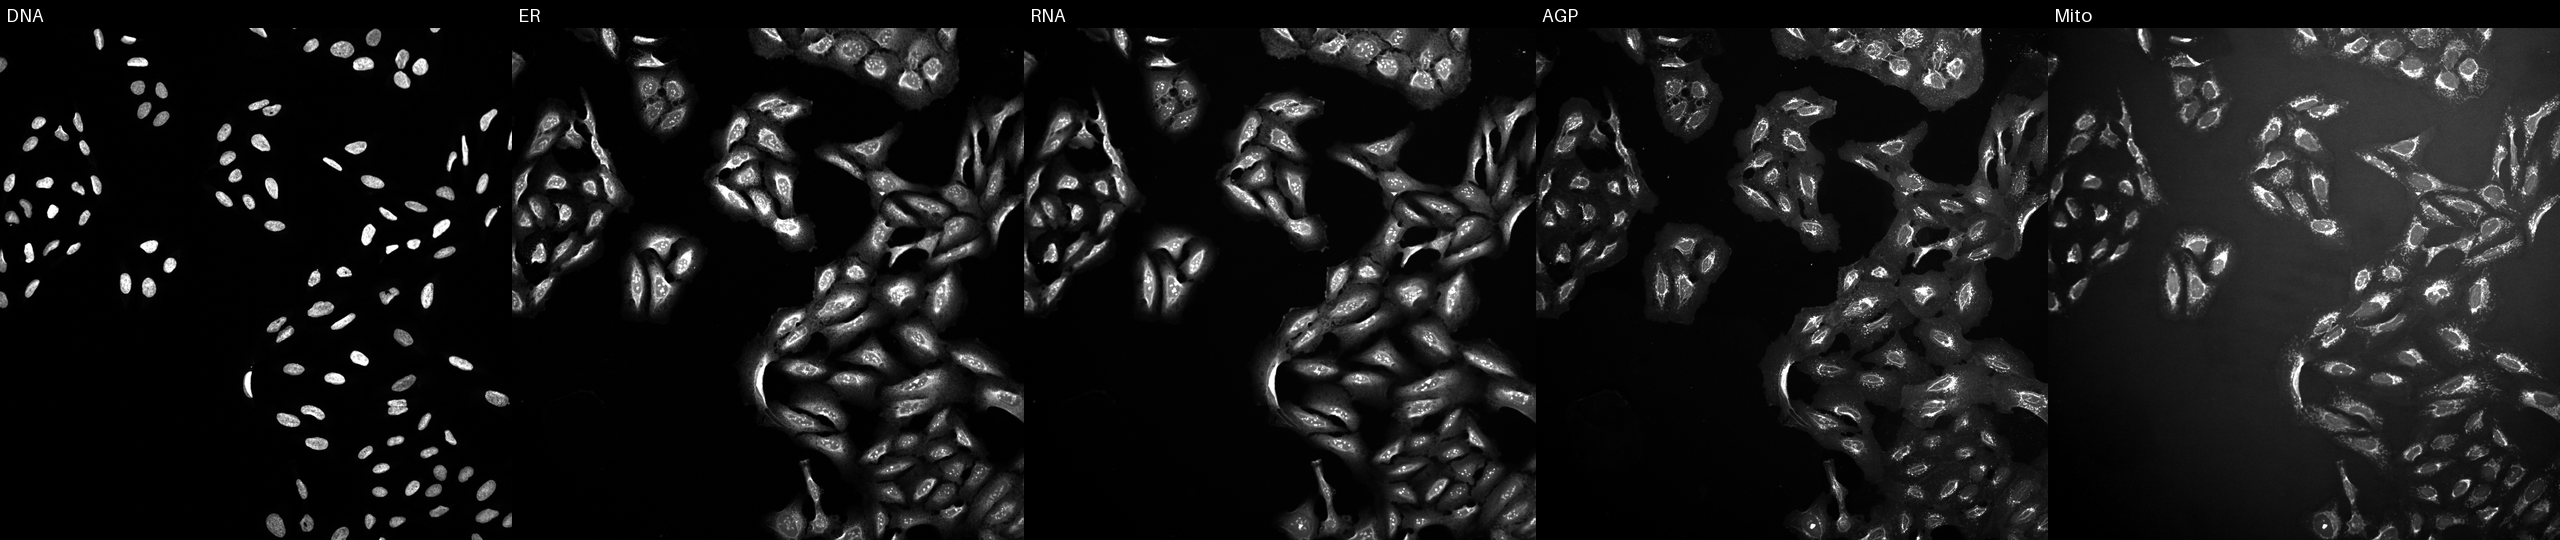
Five-channel Cell Painting image of U2OS cells exposed to a small-molecule compound. Panels show, left to right, DNA, ER, RNA, AGP, and Mito. Source 10, plate Dest210803-153958, well C18.